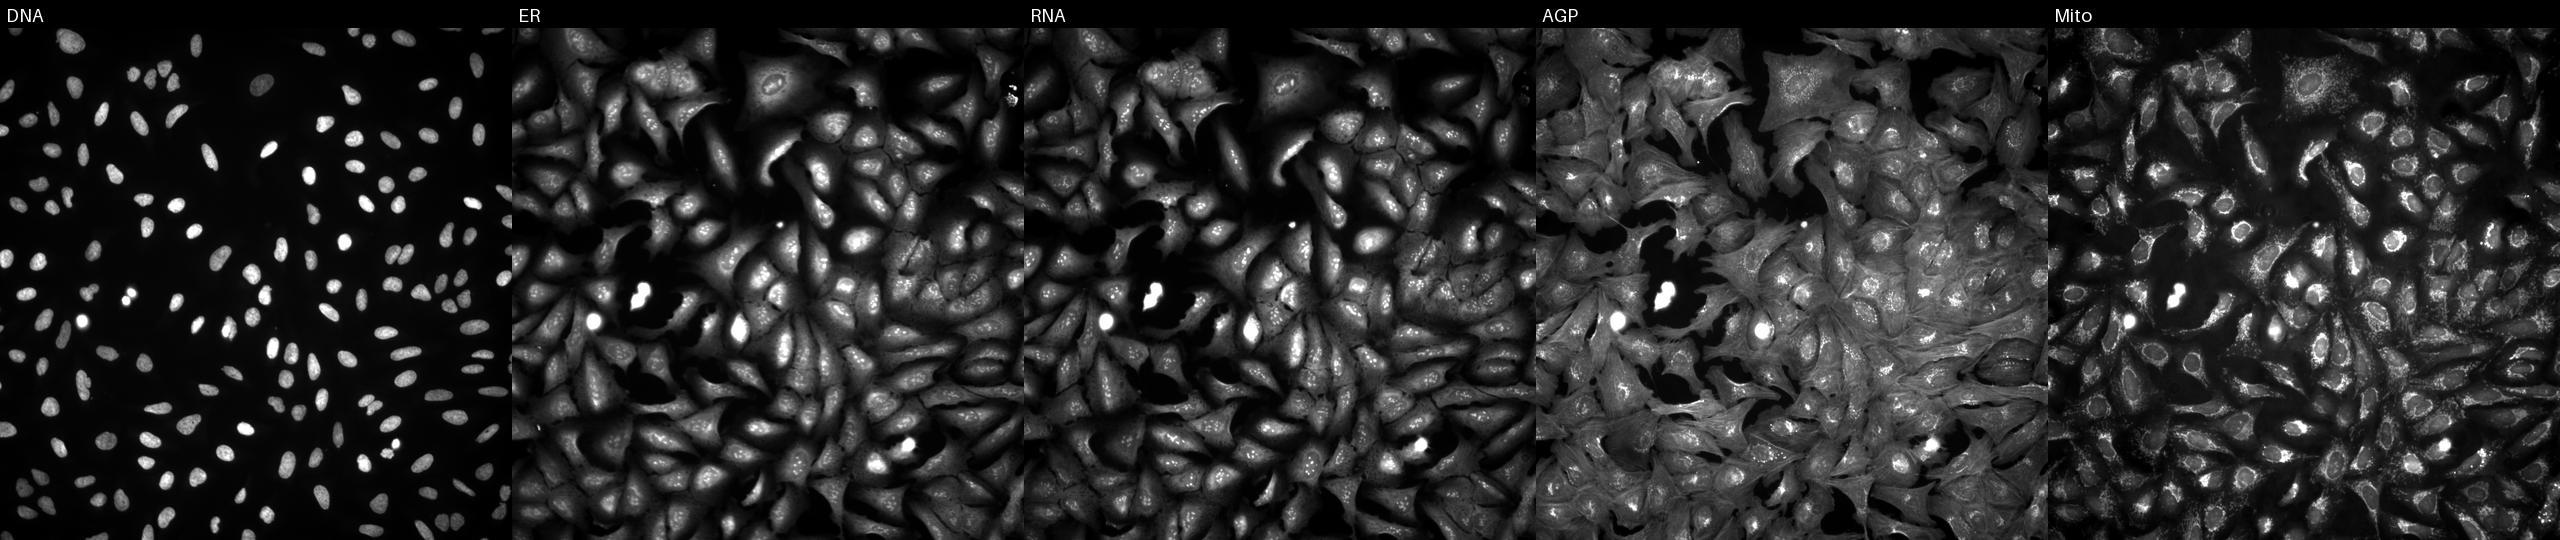
Panels show, left to right, DNA, ER, RNA, AGP, and Mito. U2OS osteosarcoma cells overexpressing DIS3L via ORF transduction (JUMP id JCP2022_908790). Cell Painting assay, JUMP-CP dataset. Source 4, plate BR00124784, well O03.